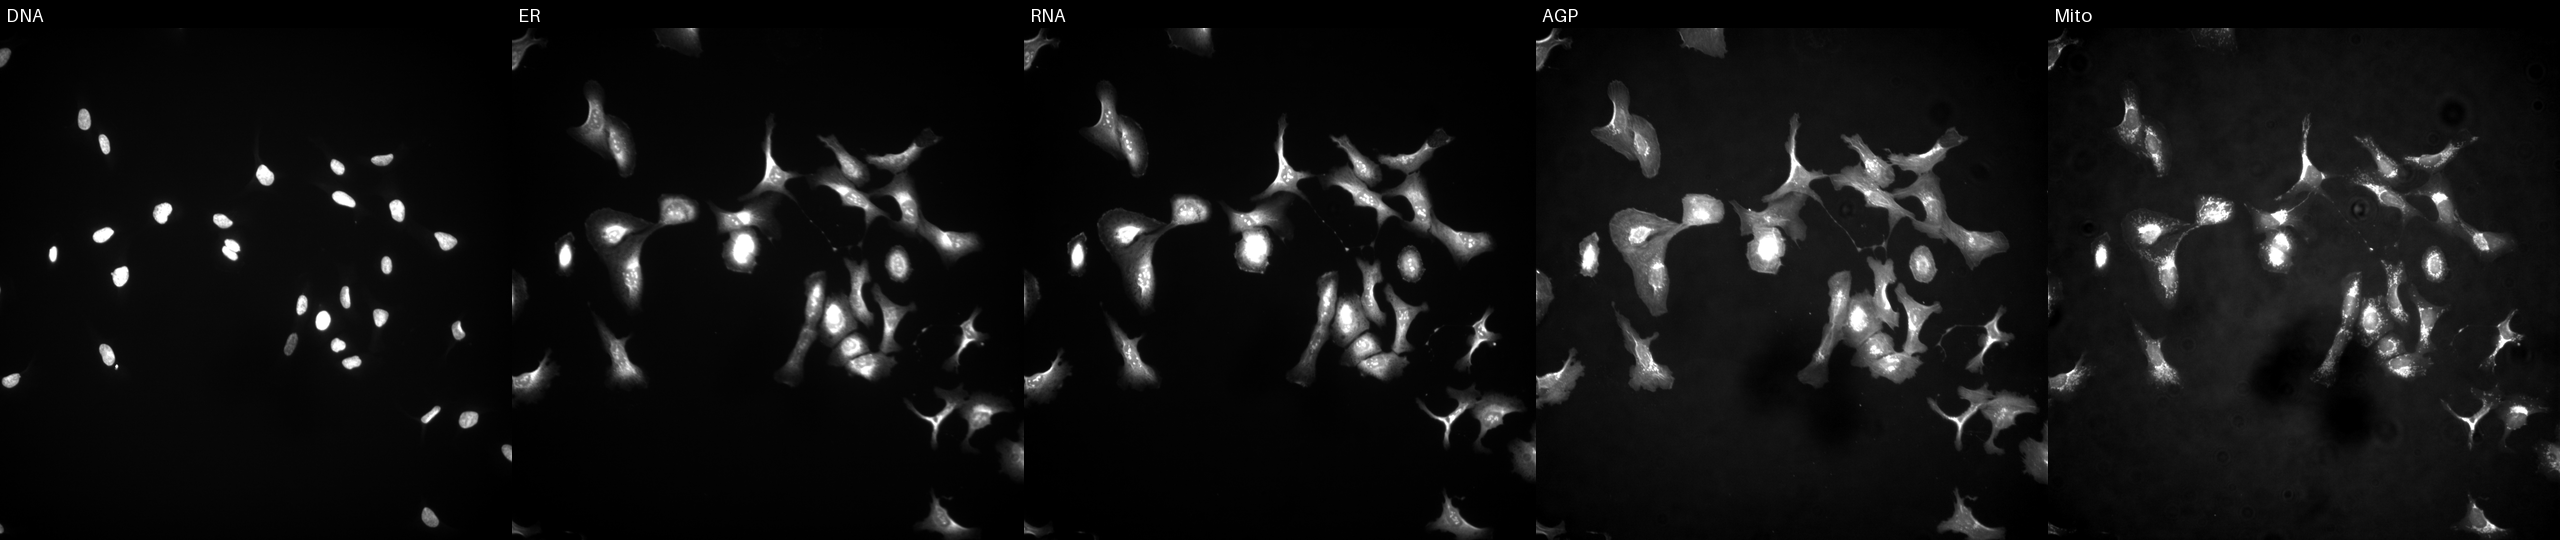
Five-channel Cell Painting image of U2OS cells with DEFB129 overexpressed (ORF) (JUMP id JCP2022_908955). The five panels, left to right, show DNA, ER, RNA, AGP, and Mito.